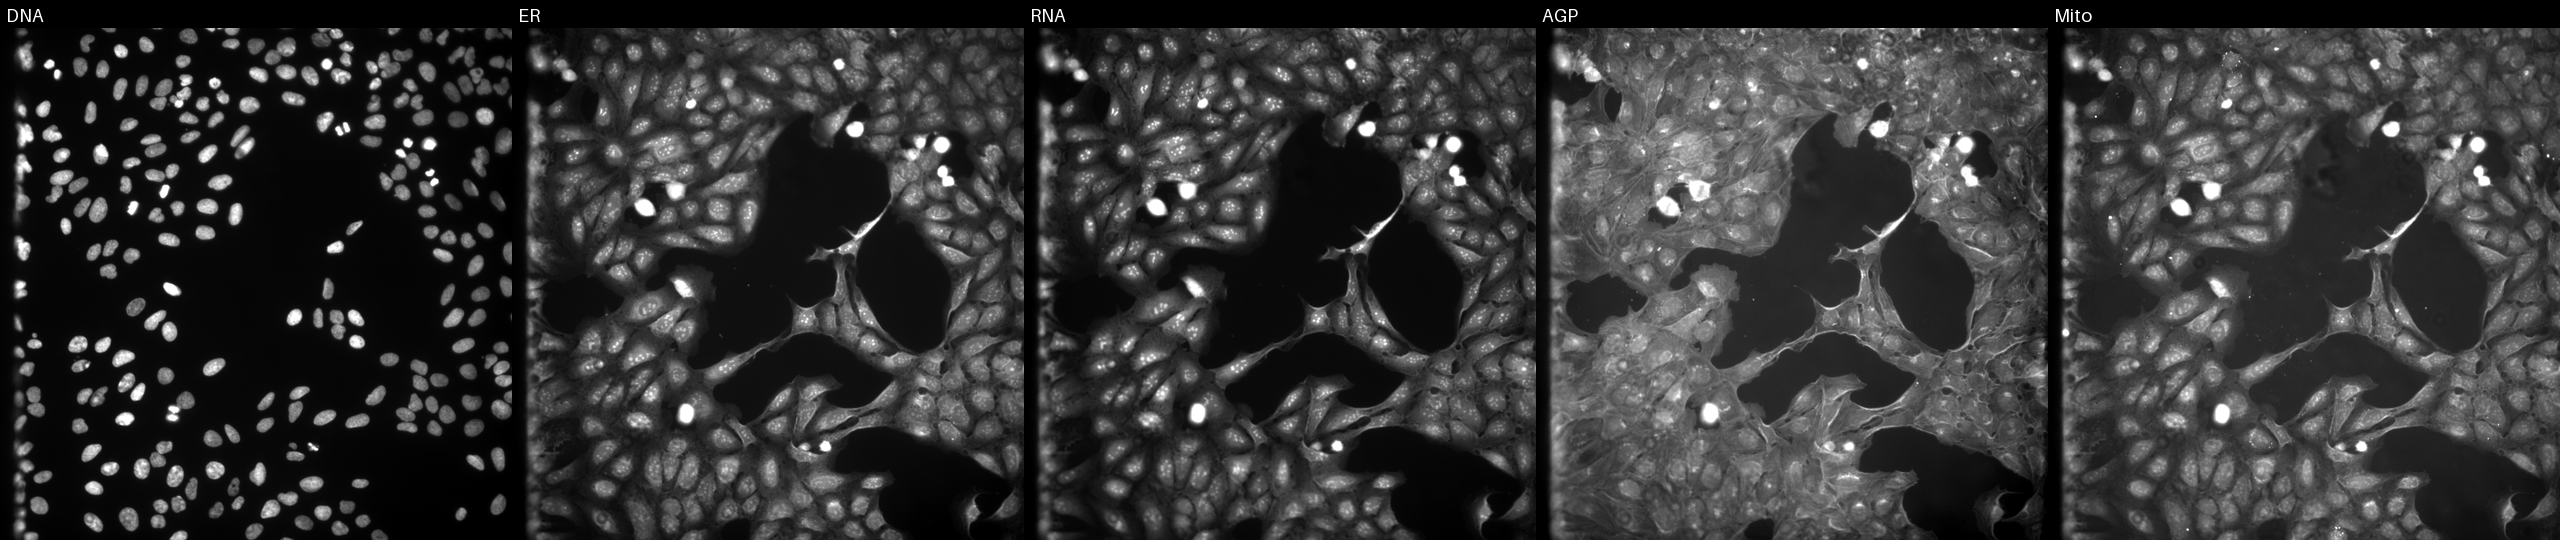
High-content fluorescence microscopy (Cell Painting). Cell line: U2OS. Perturbation: exposed to a small-molecule compound (InChIKey JFDUQJMTVIZUFP-UHFFFAOYSA-N) (JUMP id JCP2022_039372). The five panels, left to right, show Hoechst 33342, concanavalin A, SYTO 14, phalloidin and WGA, MitoTracker.